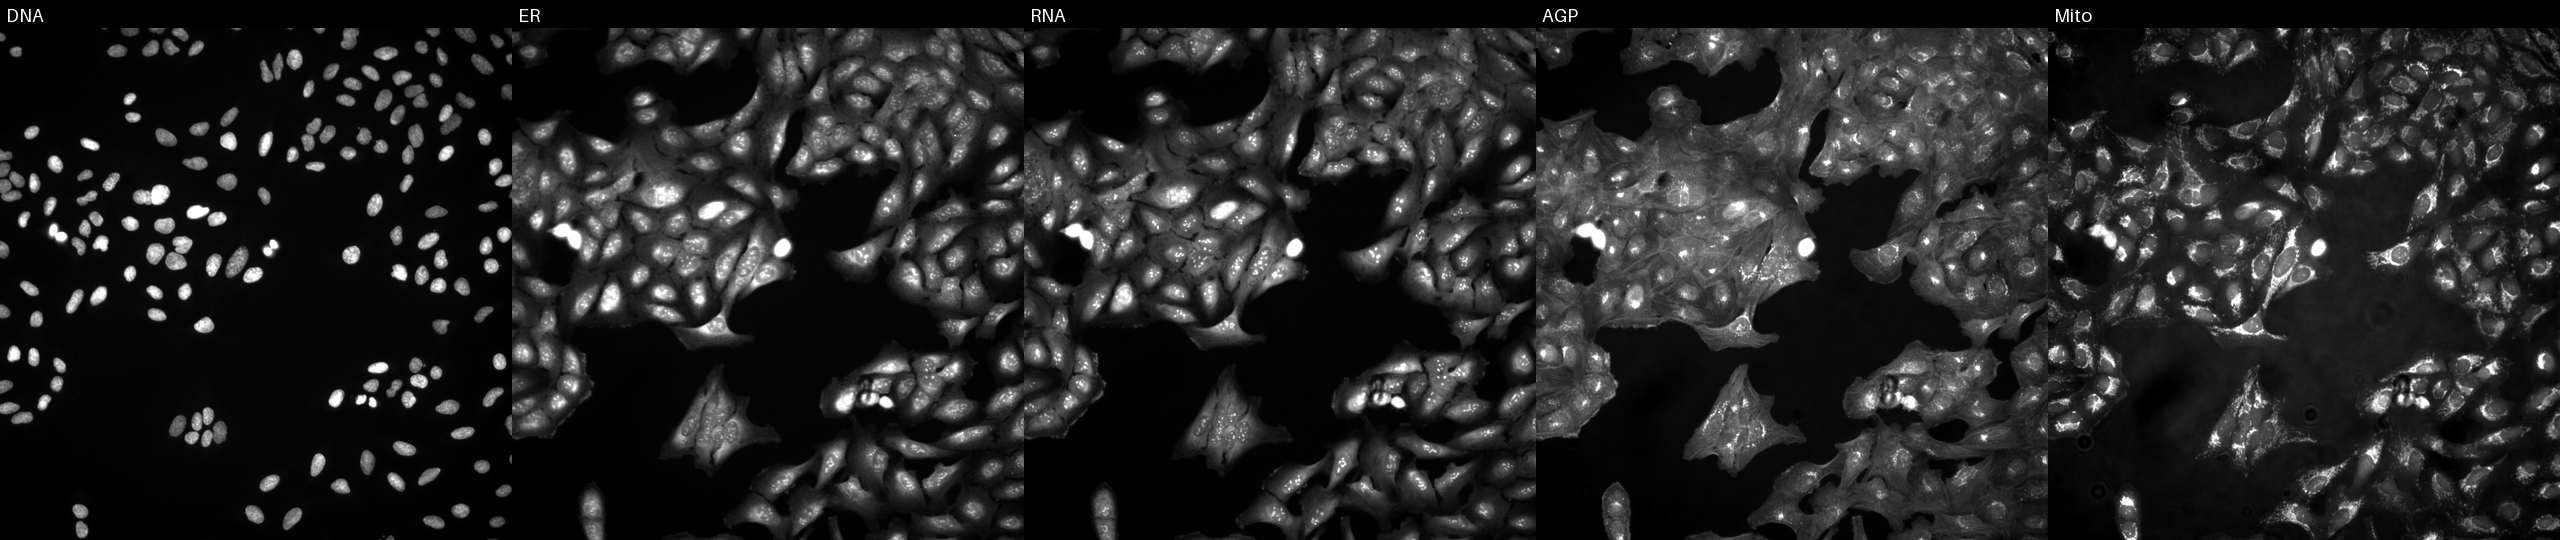
This image strip shows the five Cell Painting channels for a single field of U2OS cells untreated (empty-well control) (JUMP id JCP2022_999999). The five panels, left to right, show DNA, ER, RNA, AGP, and Mito.